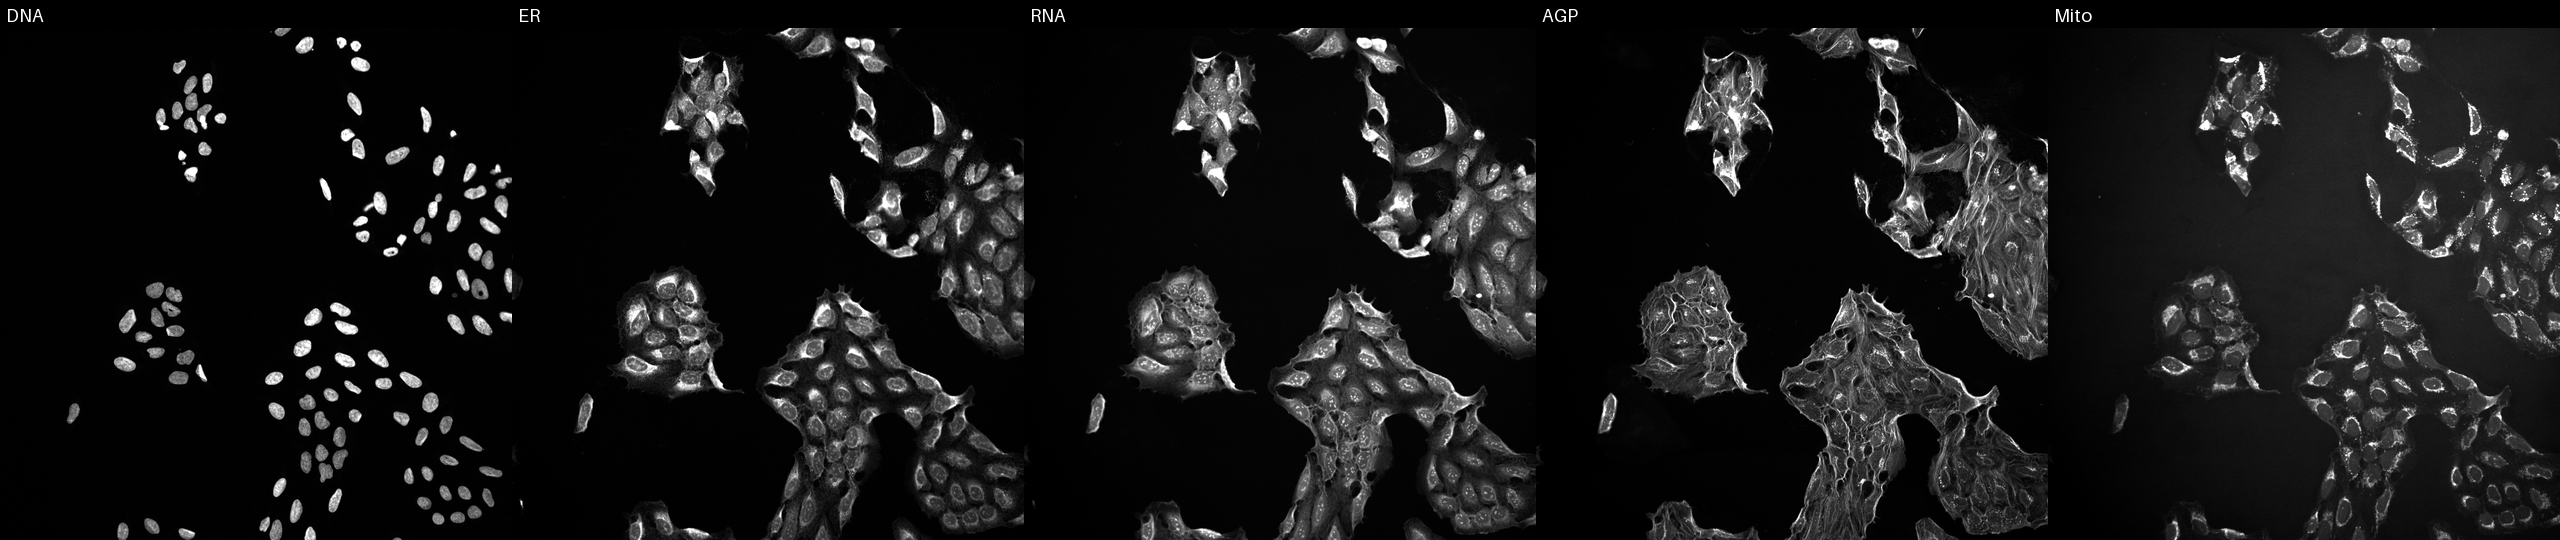
Panels show, left to right, Hoechst 33342, concanavalin A, SYTO 14, phalloidin and WGA, MitoTracker. U2OS osteosarcoma cells untreated (empty-well control) (JUMP id JCP2022_999999). Cell Painting assay, JUMP-CP dataset.